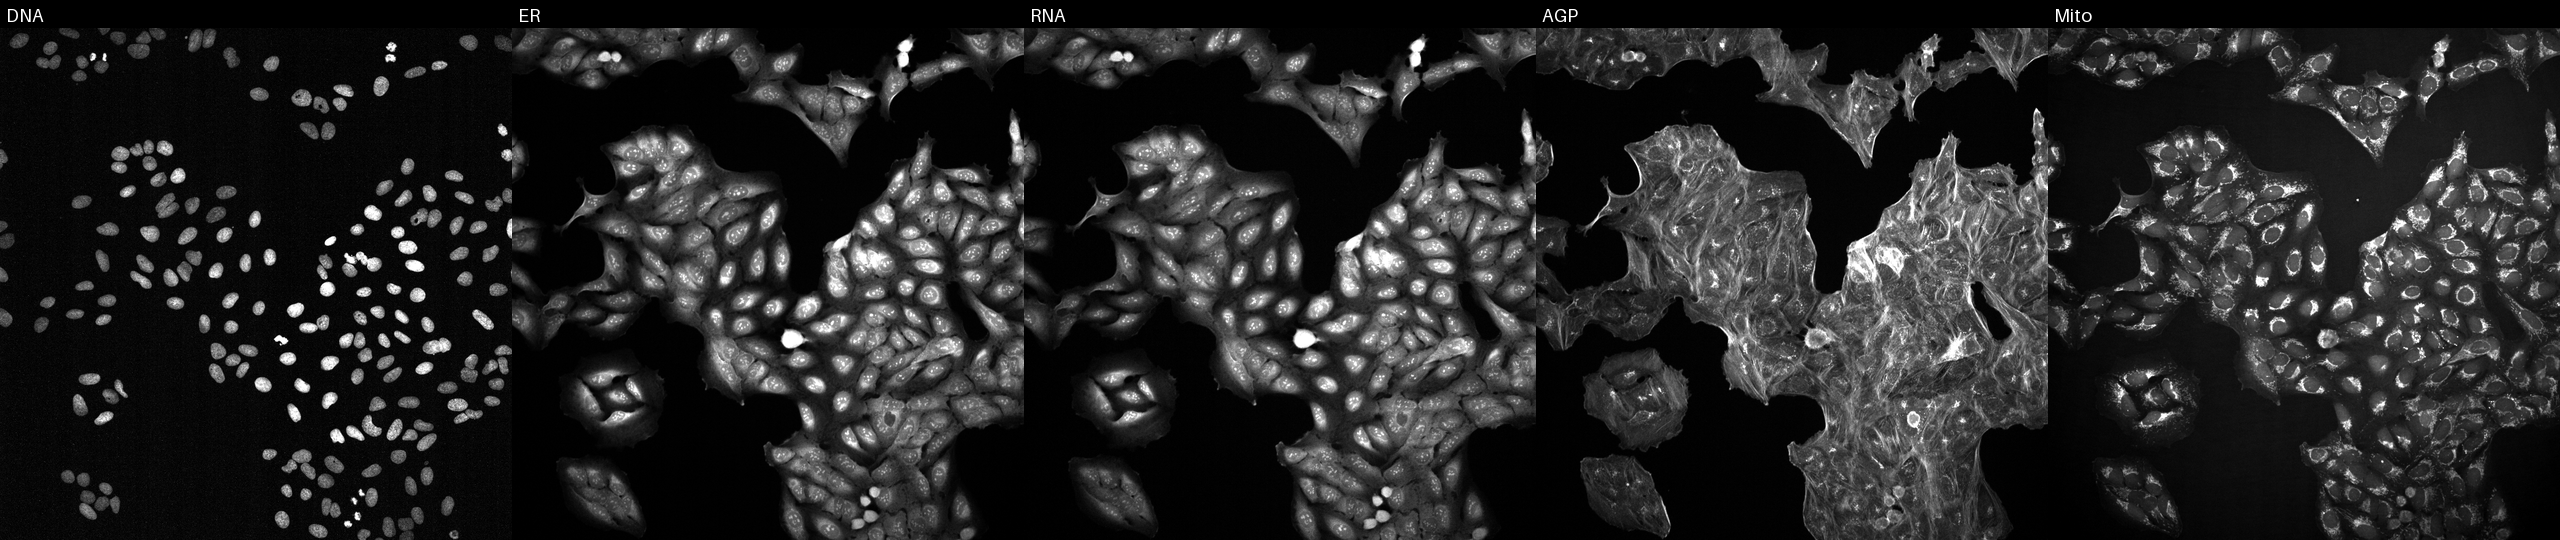
This image strip shows the five Cell Painting channels for a single field of U2OS cells treated with DMSO vehicle only (negative control) (JUMP id JCP2022_033924). Panels show, left to right, Hoechst 33342, concanavalin A, SYTO 14, phalloidin and WGA, MitoTracker.